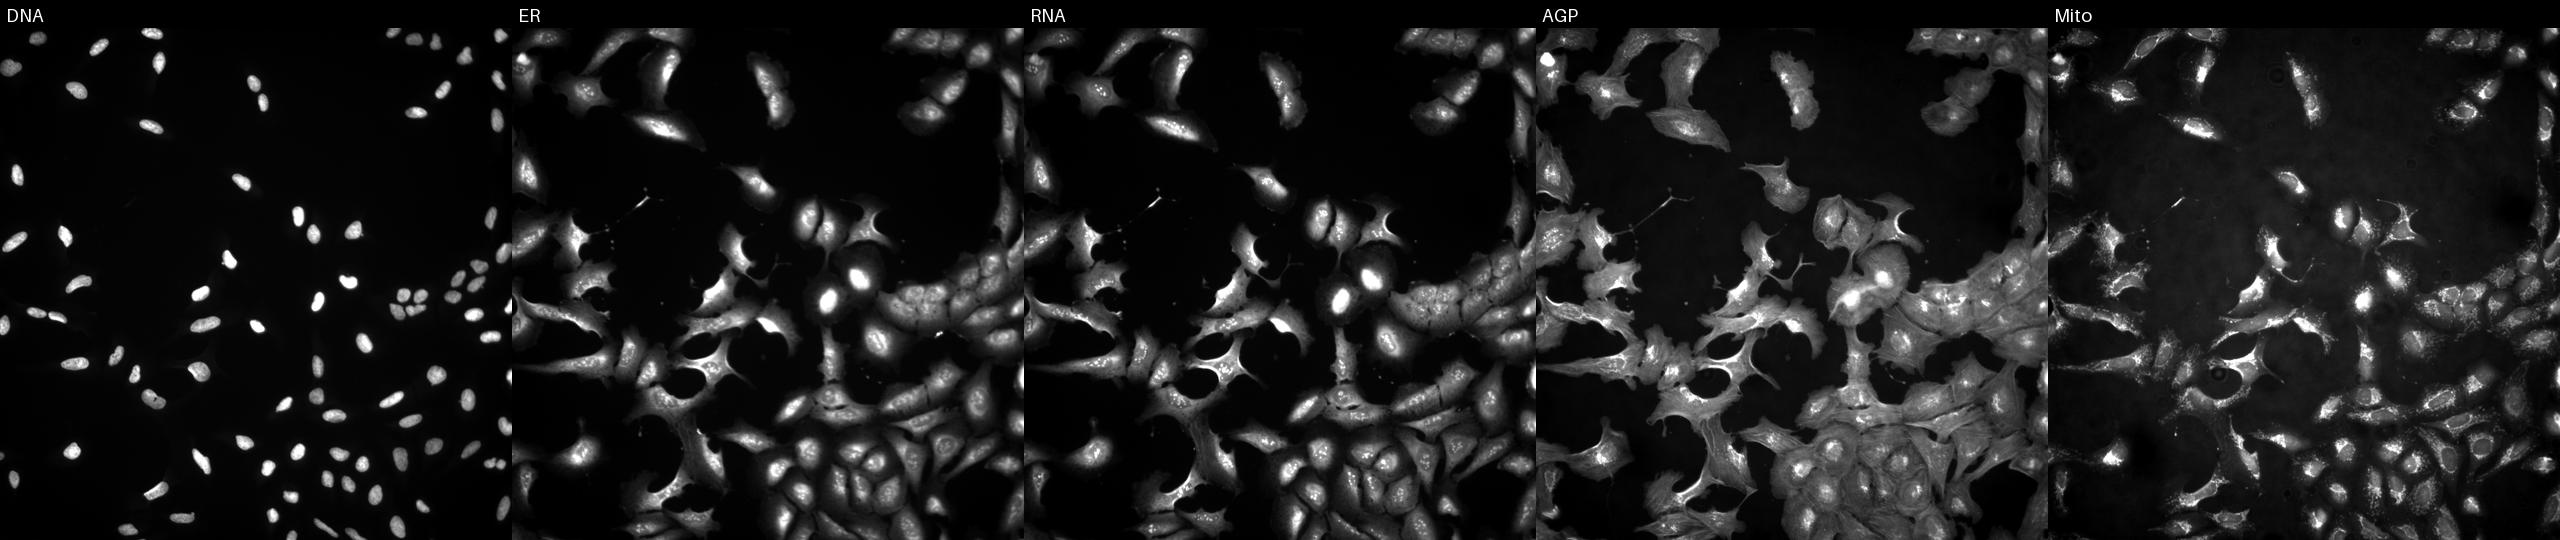
JUMP Cell Painting — ORF plate. U2OS cells with XLOC_005602 overexpressed (ORF). Channels (left→right): Hoechst 33342, concanavalin A, SYTO 14, phalloidin and WGA, MitoTracker. Source 4, plate BR00124784, well I24.